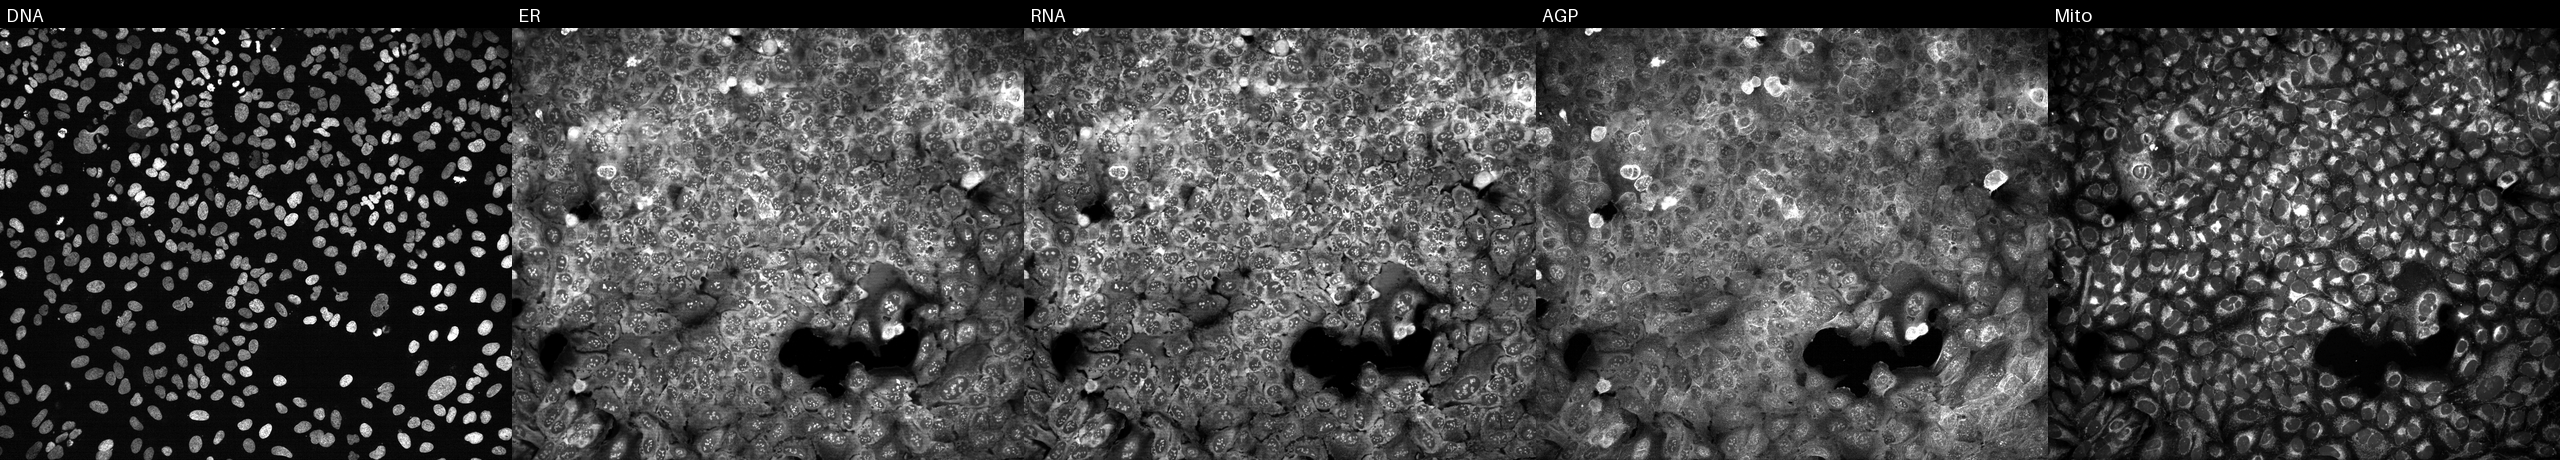
This image strip shows the five Cell Painting channels for a single field of U2OS cells CRISPR-edited to disrupt A2M (JUMP id JCP2022_800003). From left to right: DNA (nuclei); ER (endoplasmic reticulum); RNA (nucleoli and cytoplasmic RNA); AGP (actin cytoskeleton, Golgi, and plasma membrane); Mito (mitochondria). Source 13, plate CP-CC9-R4-03, well P10.